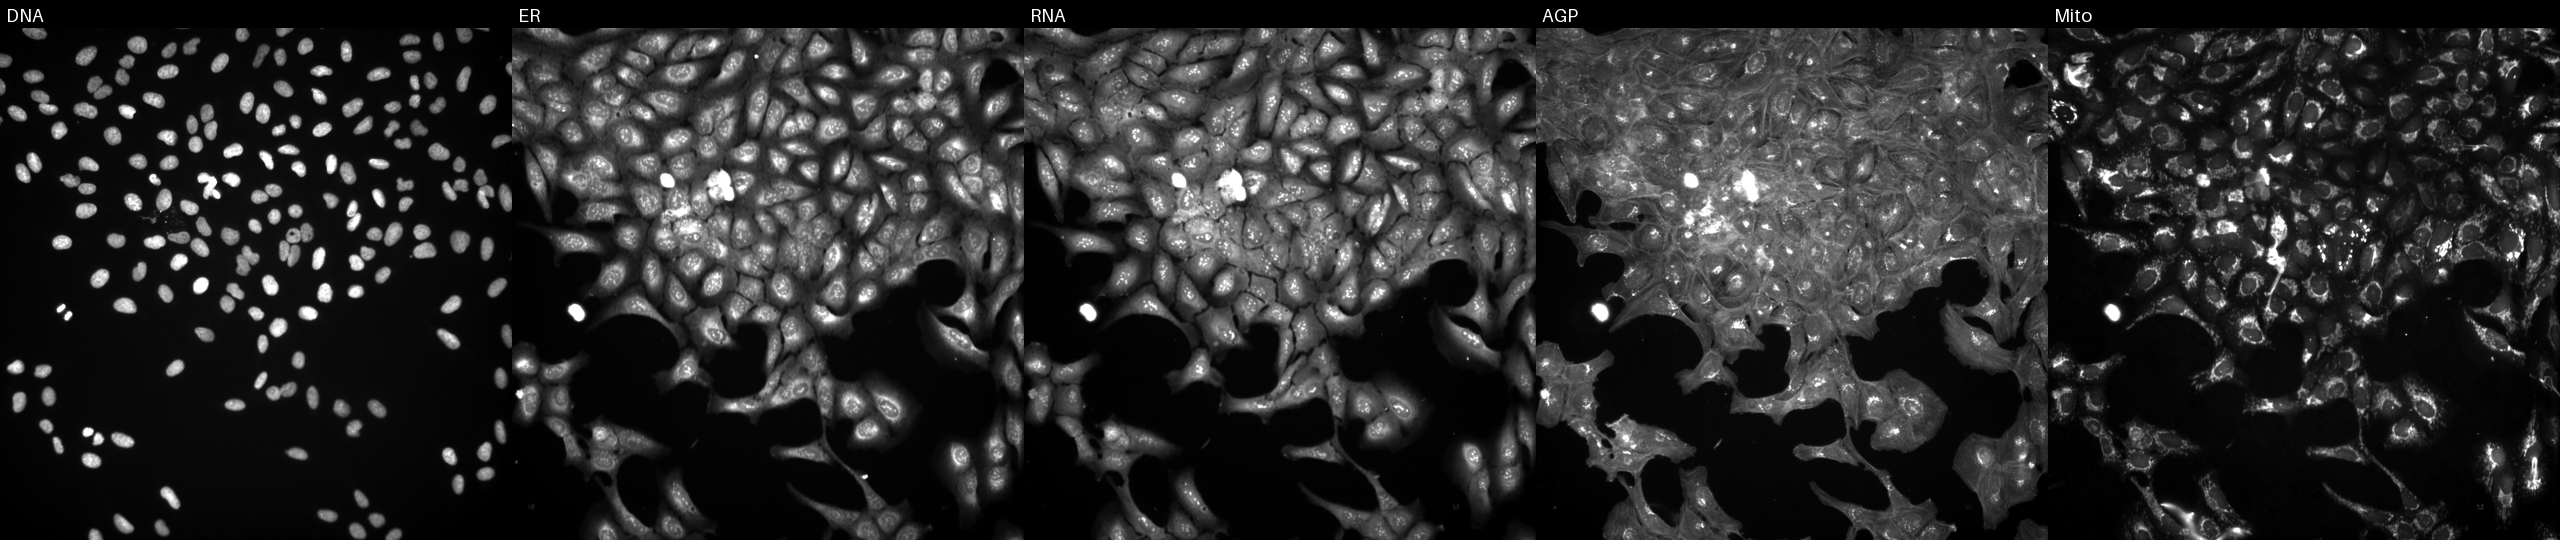
Five-channel Cell Painting image of U2OS cells exposed to a small-molecule compound (InChIKey HGQZJQDEDUXGPD-UHFFFAOYSA-N) (JUMP id JCP2022_030068). The five panels, left to right, show Hoechst 33342, concanavalin A, SYTO 14, phalloidin and WGA, MitoTracker. Source 3, plate BR5867a3, well B11.